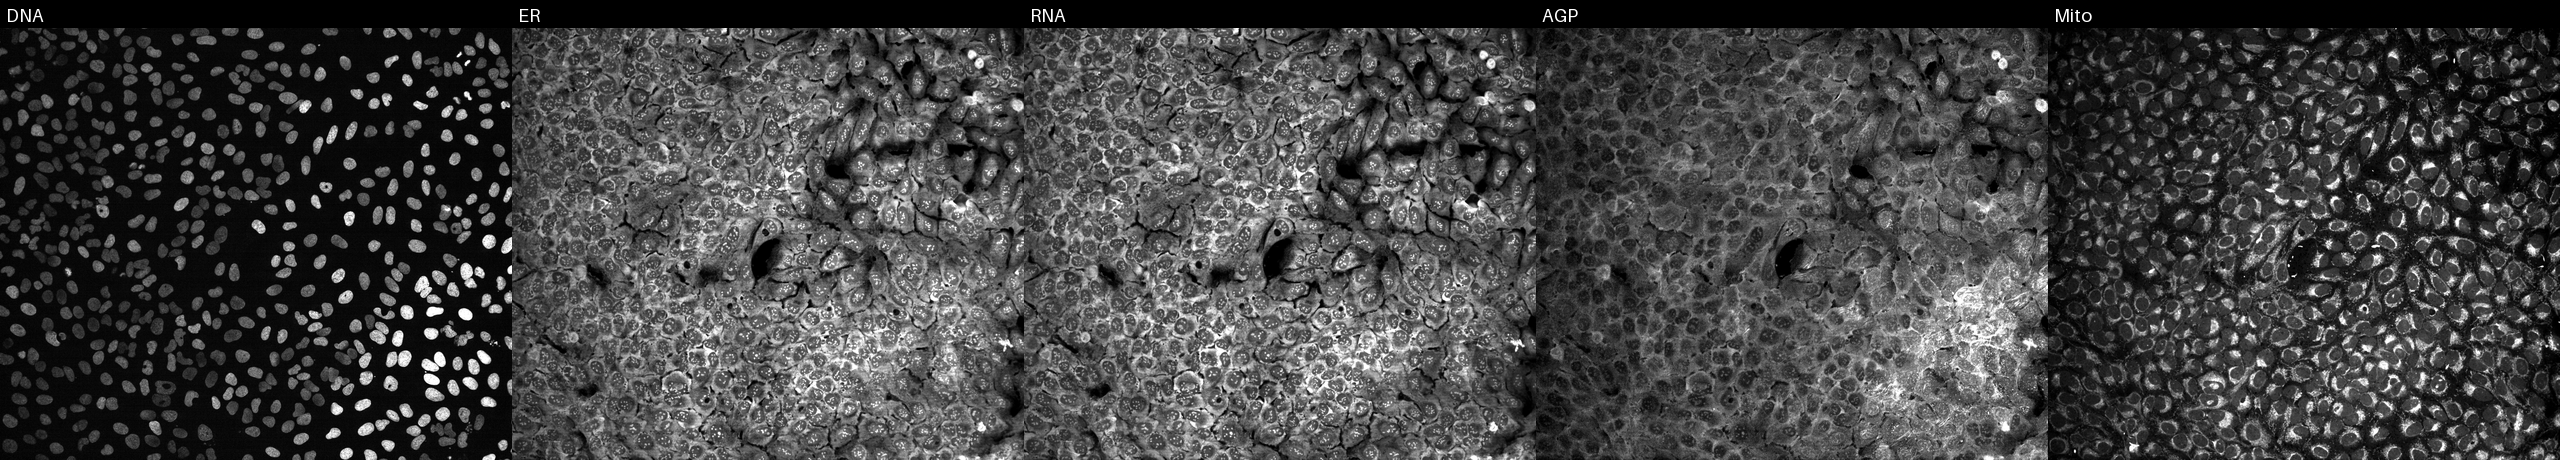
High-content fluorescence microscopy (Cell Painting). Cell line: U2OS. Perturbation: treated with quinidine (positive-control compound). Panels show, left to right, DNA (nuclei); ER (endoplasmic reticulum); RNA (nucleoli and cytoplasmic RNA); AGP (actin cytoskeleton, Golgi, and plasma membrane); Mito (mitochondria).